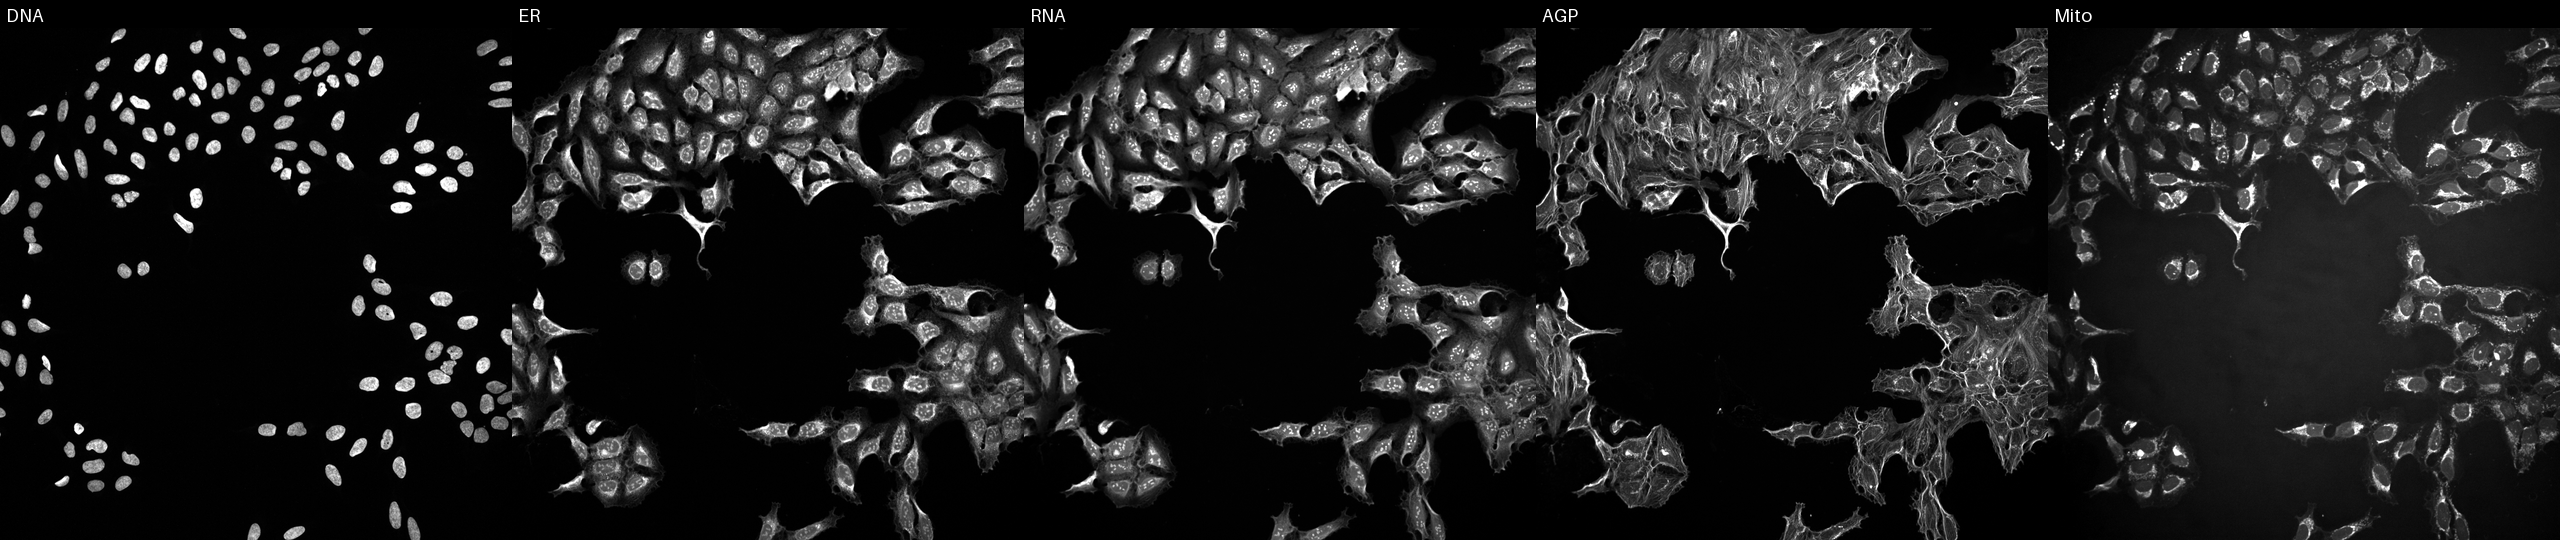
This image strip shows the five Cell Painting channels for a single field of U2OS cells treated with DMSO vehicle only (negative control). Panels show, left to right, Hoechst 33342, concanavalin A, SYTO 14, phalloidin and WGA, MitoTracker. Source 10, plate Dest210727-153003, well M03.